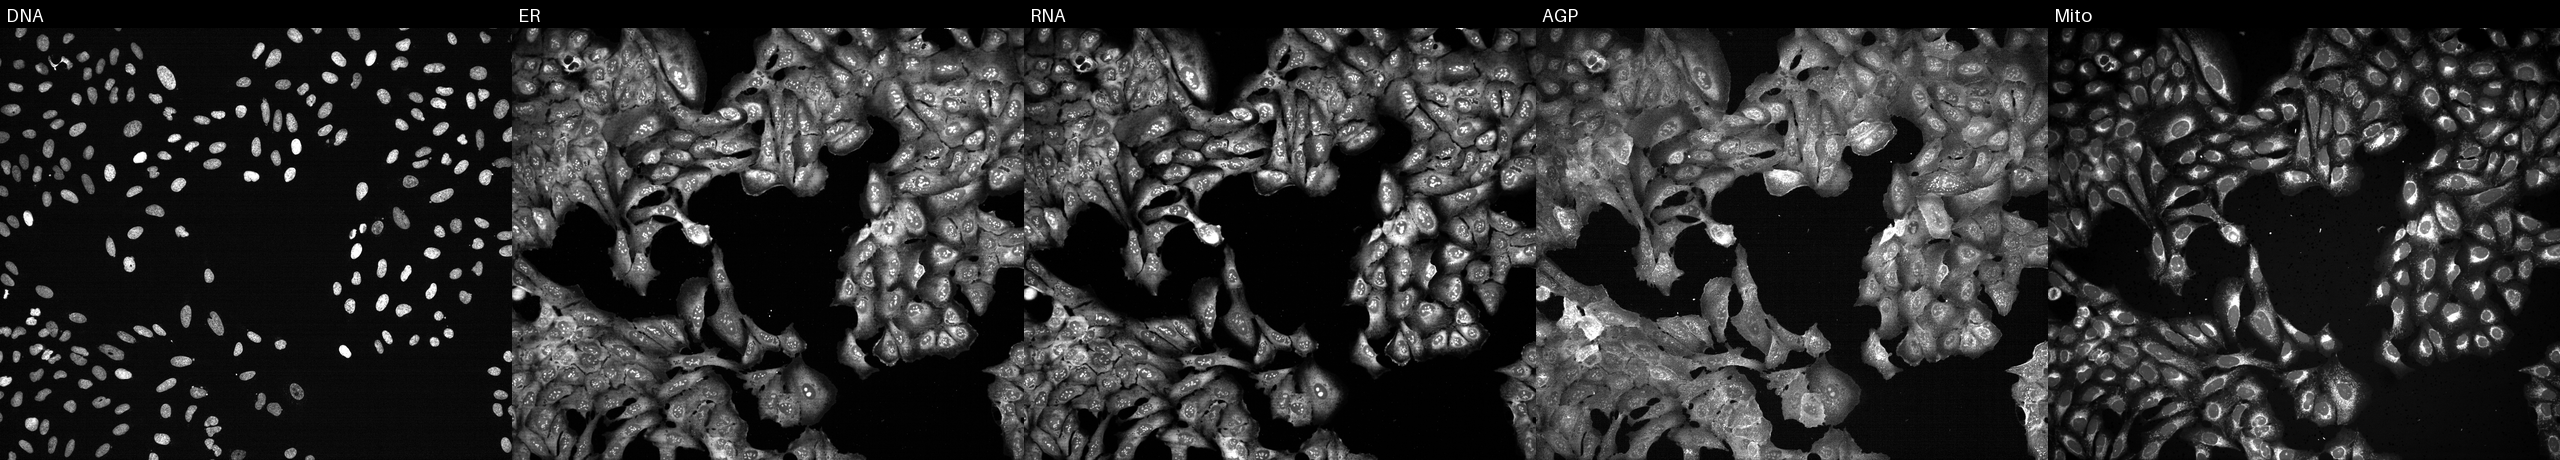
Five-channel Cell Painting image of U2OS cells following CRISPR knockout of LGSN (JUMP id JCP2022_803822). From left to right: DNA (nuclei); ER (endoplasmic reticulum); RNA (nucleoli and cytoplasmic RNA); AGP (actin cytoskeleton, Golgi, and plasma membrane); Mito (mitochondria).